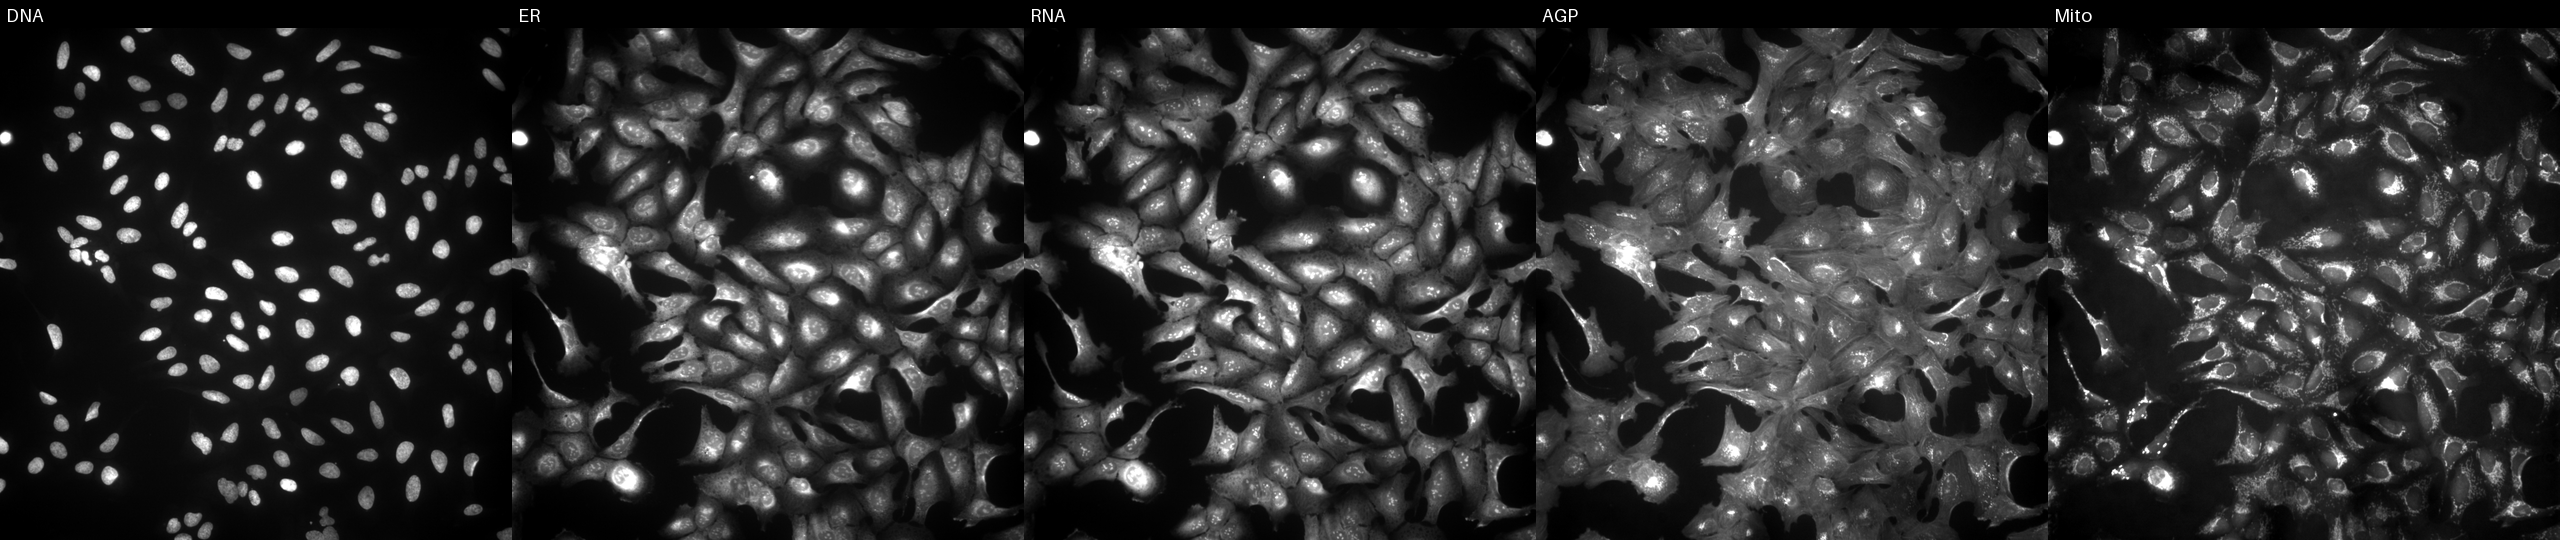
Five-channel Cell Painting image of U2OS cells with B4GAT1 overexpressed (ORF) (JUMP id JCP2022_902439). From left to right: DNA (nuclei); ER (endoplasmic reticulum); RNA (nucleoli and cytoplasmic RNA); AGP (actin cytoskeleton, Golgi, and plasma membrane); Mito (mitochondria). Source 4, plate BR00123506, well D14.